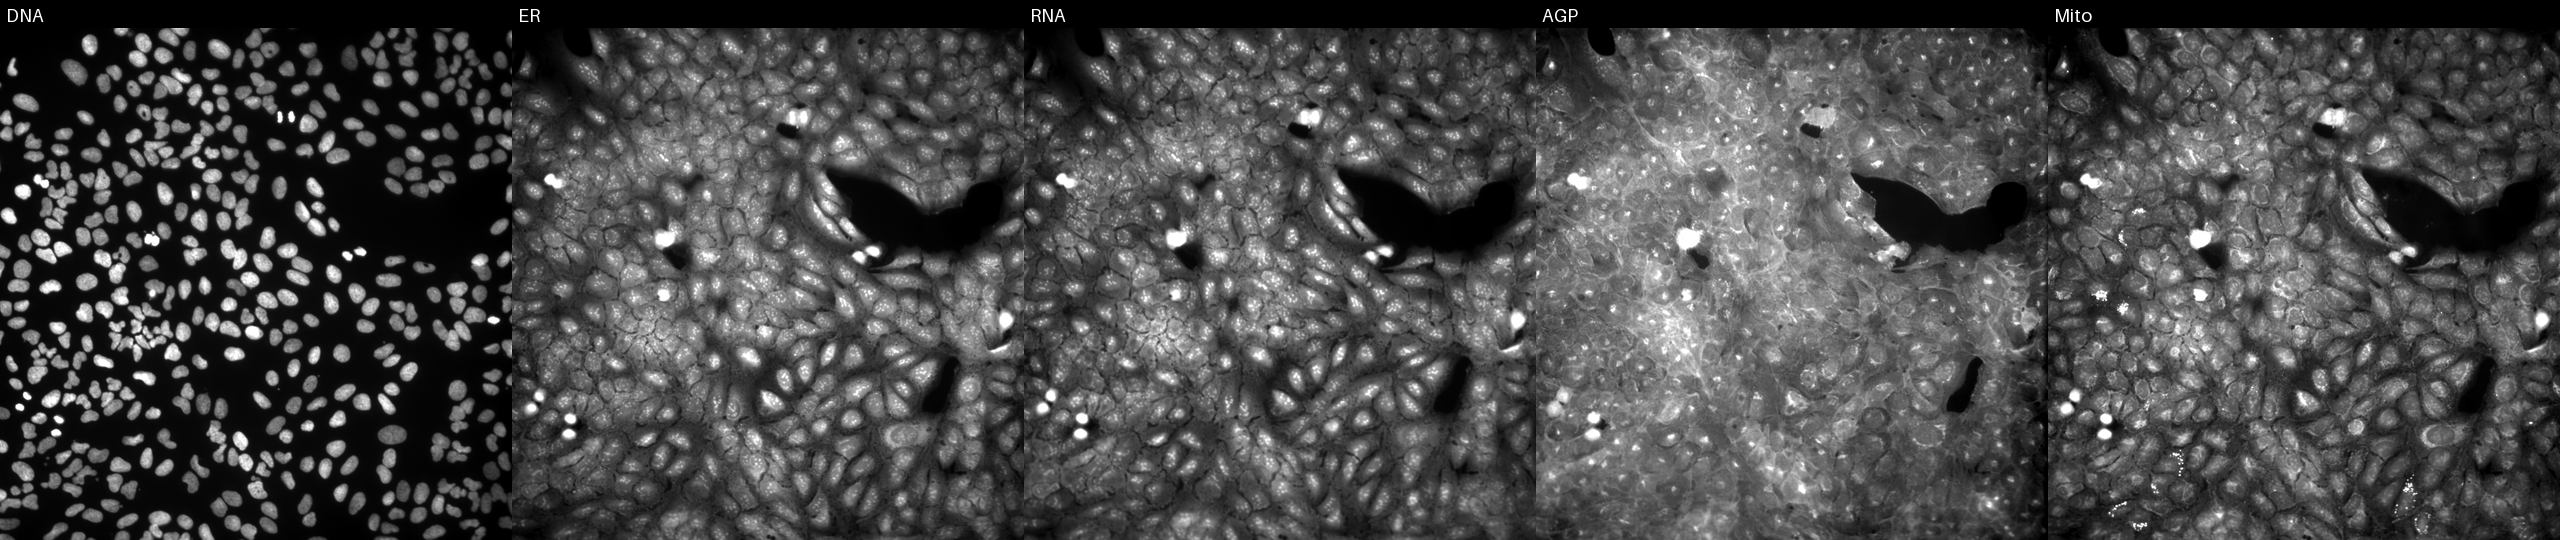
This image strip shows the five Cell Painting channels for a single field of U2OS cells exposed to a small-molecule compound. From left to right: Hoechst 33342, concanavalin A, SYTO 14, phalloidin and WGA, MitoTracker.